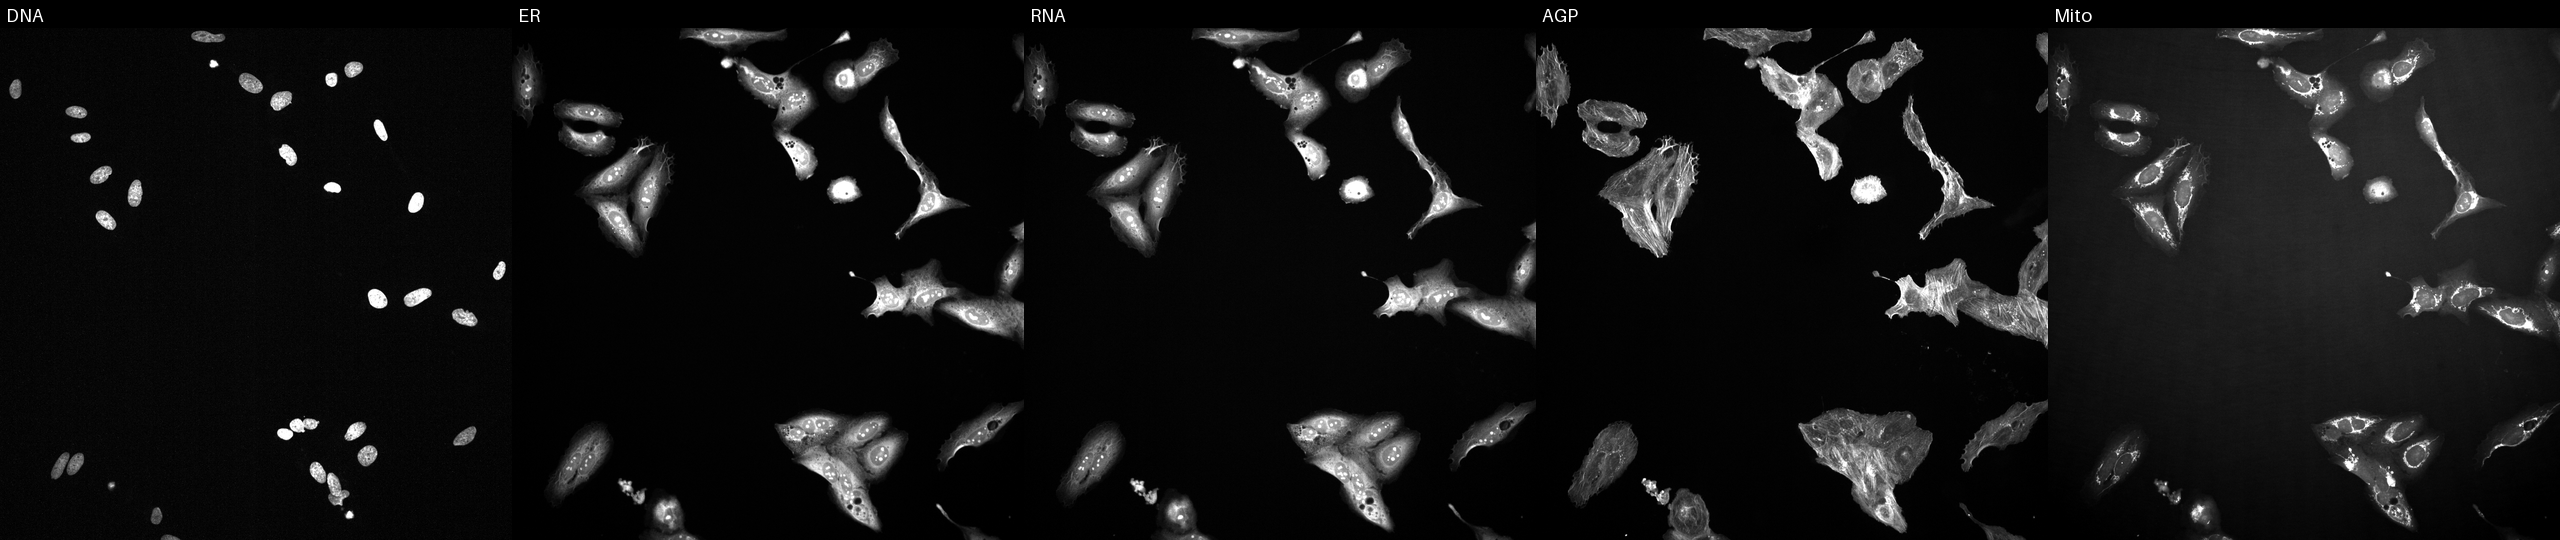
This image strip shows the five Cell Painting channels for a single field of U2OS cells perturbed with a small-molecule compound (InChIKey MNYJJHBAEYKXEG-UHFFFAOYSA-N) [SMILES: C(#Cc1nc2ncccc2nc1OCCN1CCCC1)c1ccccc1]. The five panels, left to right, show DNA (nuclei); ER (endoplasmic reticulum); RNA (nucleoli and cytoplasmic RNA); AGP (actin cytoskeleton, Golgi, and plasma membrane); Mito (mitochondria). Source 2, plate 1053597936, well B22.